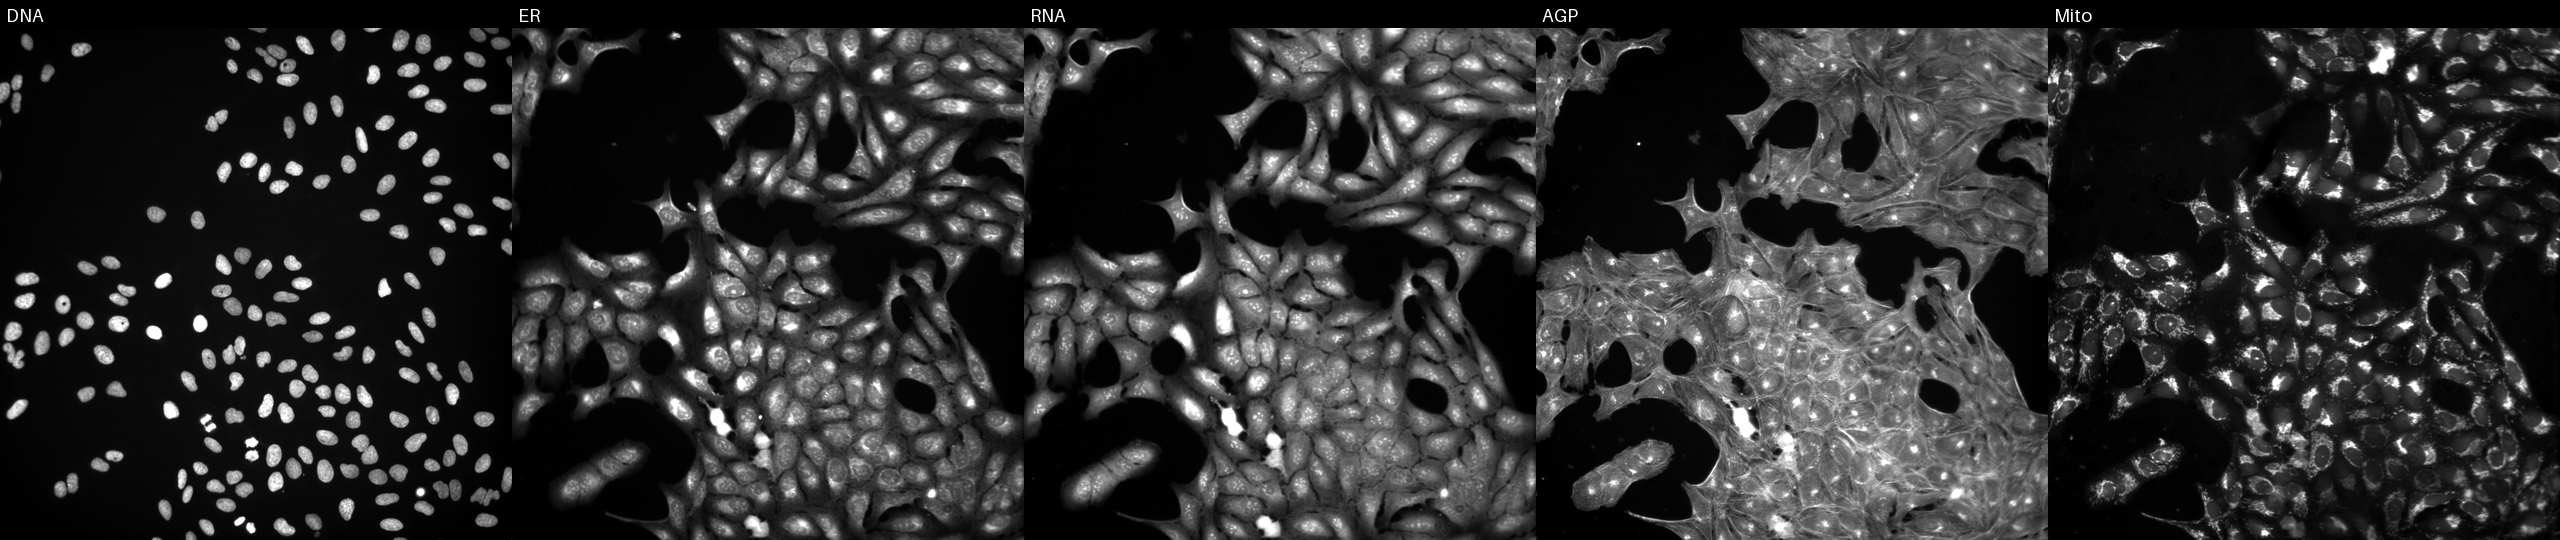
Panels show, left to right, DNA (nuclei); ER (endoplasmic reticulum); RNA (nucleoli and cytoplasmic RNA); AGP (actin cytoskeleton, Golgi, and plasma membrane); Mito (mitochondria). U2OS osteosarcoma cells treated with DMSO vehicle only (negative control) (JUMP id JCP2022_033924). Cell Painting assay, JUMP-CP dataset.